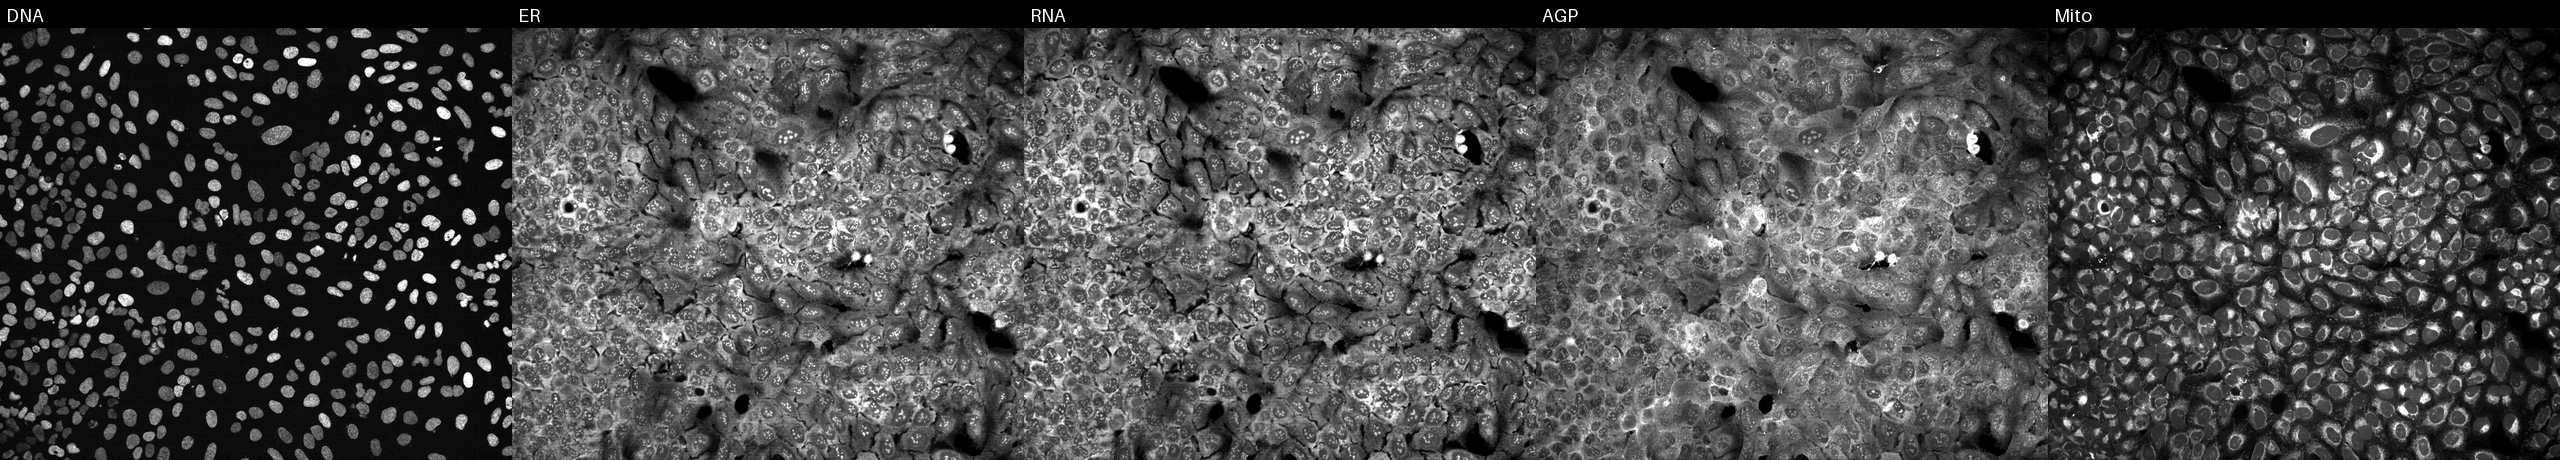
U2OS cells, Cell Painting assay, following CRISPR knockout of H6PD. The five panels, left to right, show DNA (nuclei); ER (endoplasmic reticulum); RNA (nucleoli and cytoplasmic RNA); AGP (actin cytoskeleton, Golgi, and plasma membrane); Mito (mitochondria). Each panel is percentile-stretched 16-bit fluorescence.